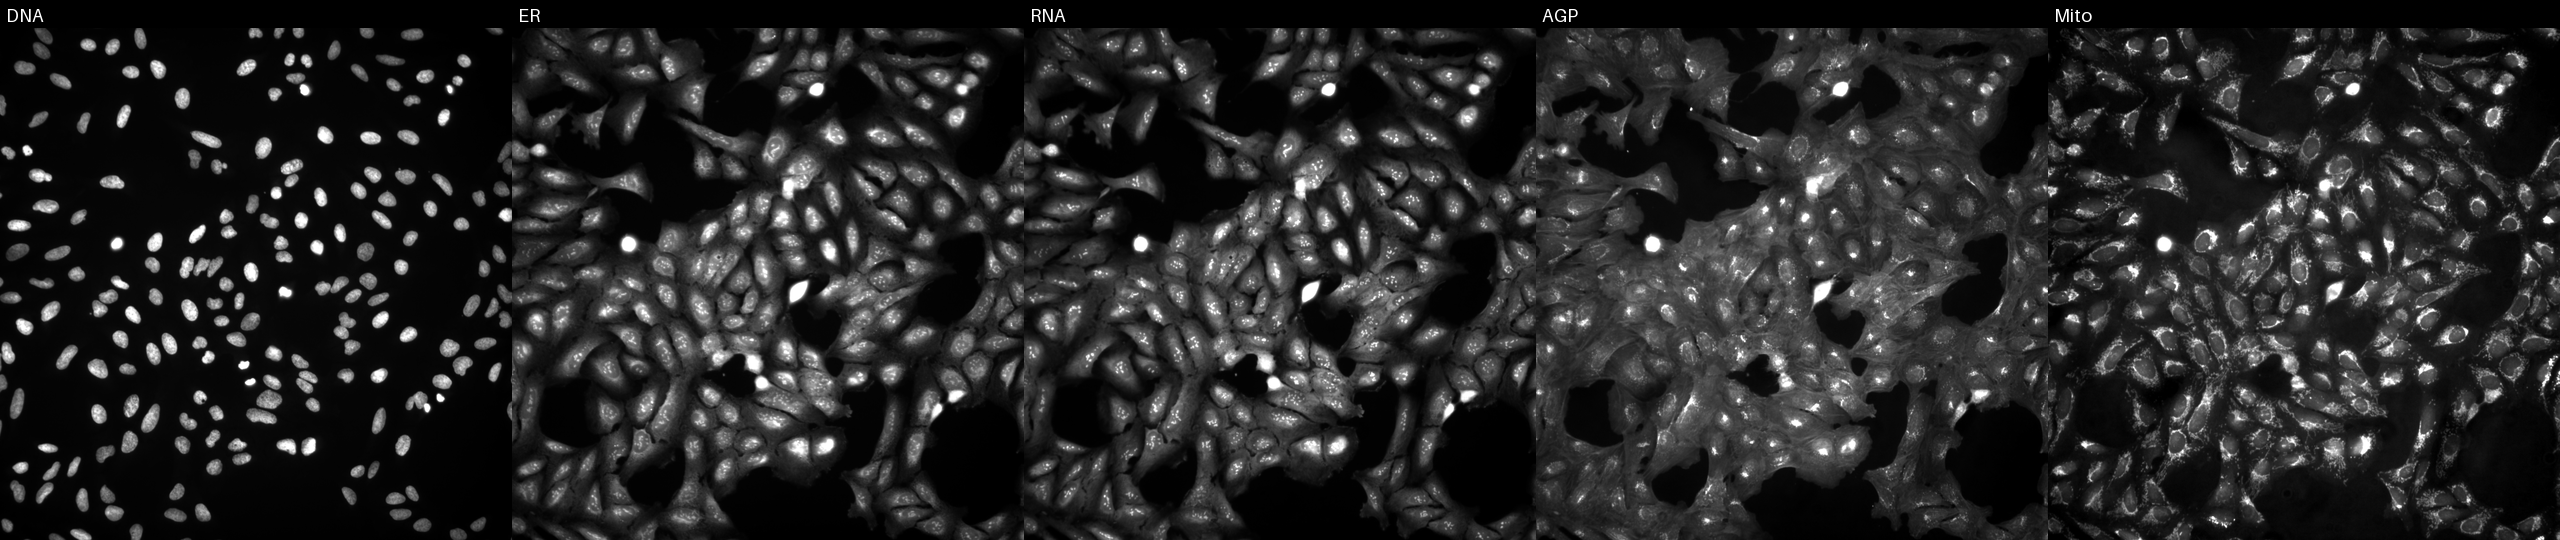
Five-channel Cell Painting image of U2OS cells untreated (empty-well control). Channels (left→right): Hoechst 33342, concanavalin A, SYTO 14, phalloidin and WGA, MitoTracker.